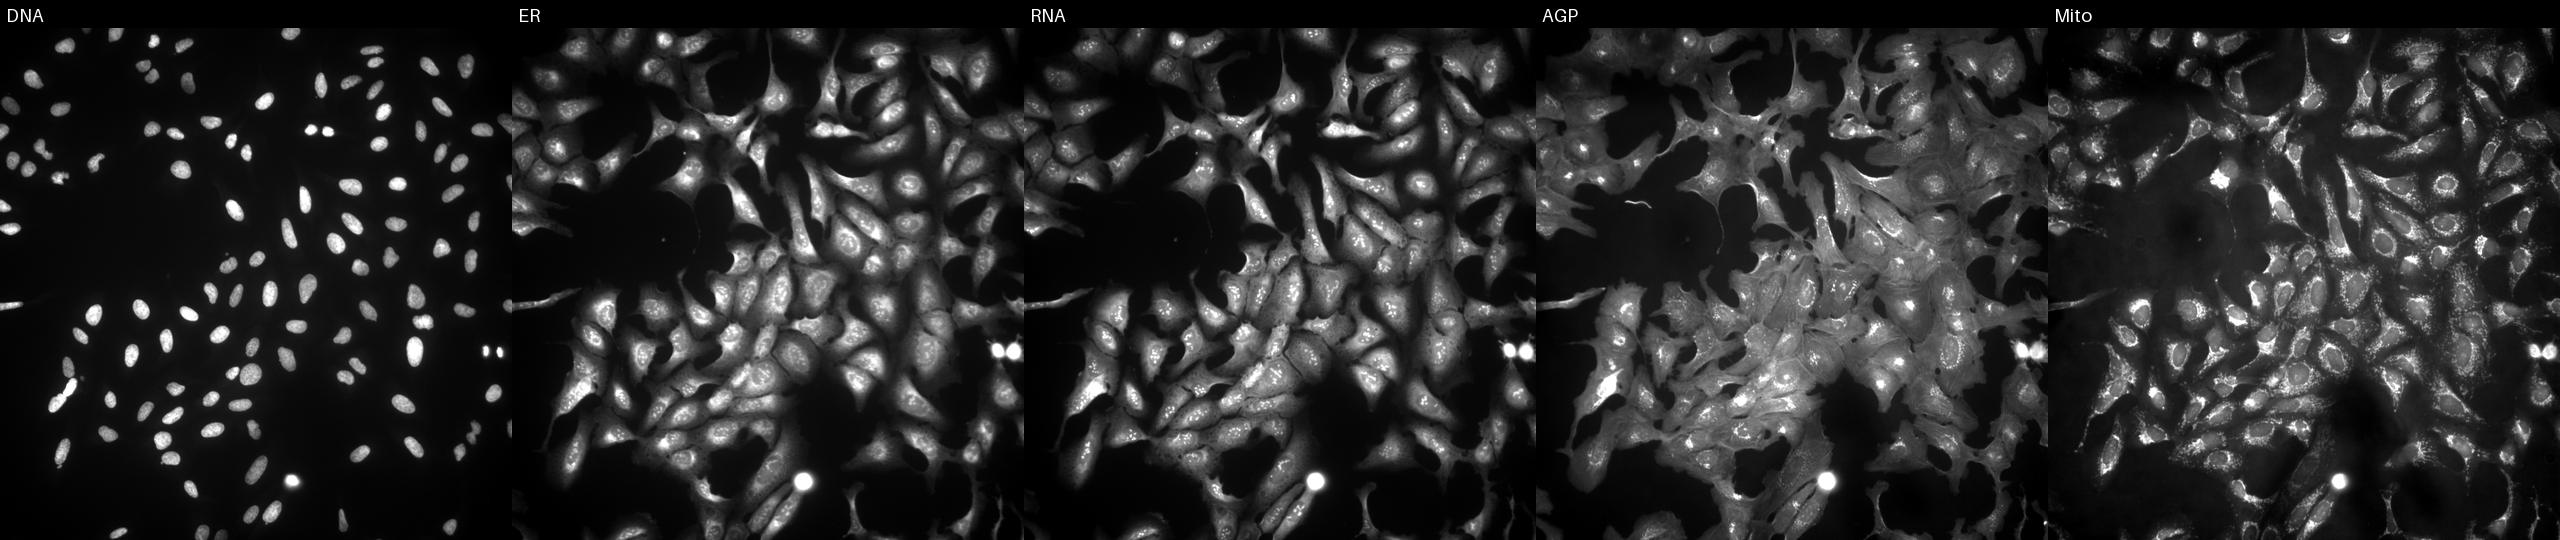
This image strip shows the five Cell Painting channels for a single field of U2OS cells transduced with an ORF construct for SYT12 (JUMP id JCP2022_904263). From left to right: Hoechst 33342, concanavalin A, SYTO 14, phalloidin and WGA, MitoTracker. Source 4, plate BR00123506, well L18.